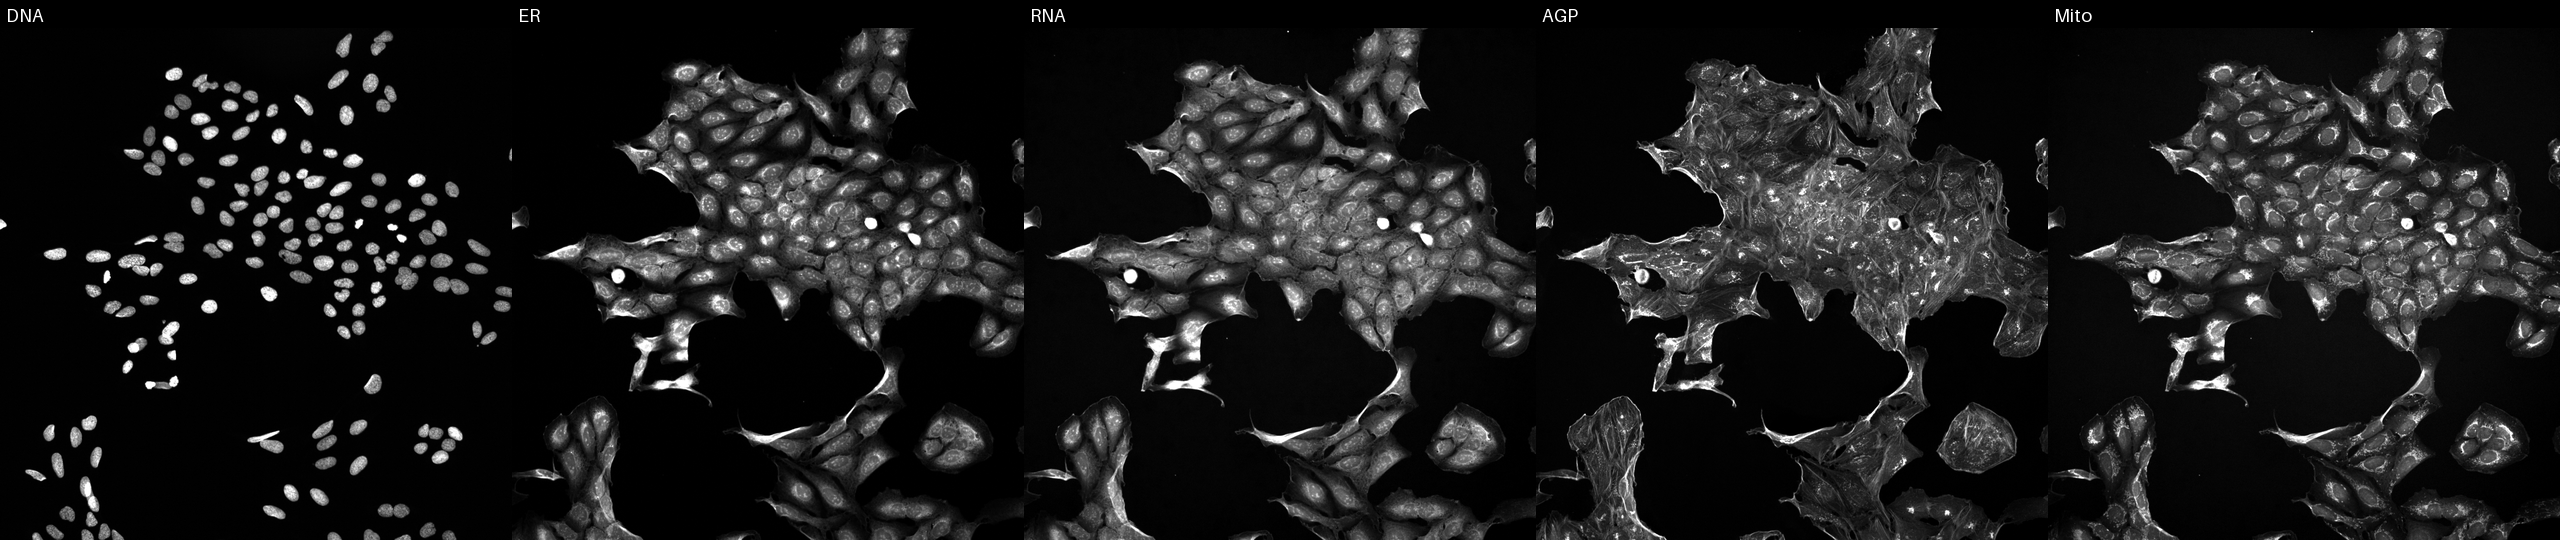
Panels show, left to right, Hoechst 33342, concanavalin A, SYTO 14, phalloidin and WGA, MitoTracker. U2OS osteosarcoma cells perturbed with a small-molecule compound (InChIKey VDQLKIBLTMPAHI-UHFFFAOYSA-N) (JUMP id JCP2022_093289). Cell Painting assay, JUMP-CP dataset.